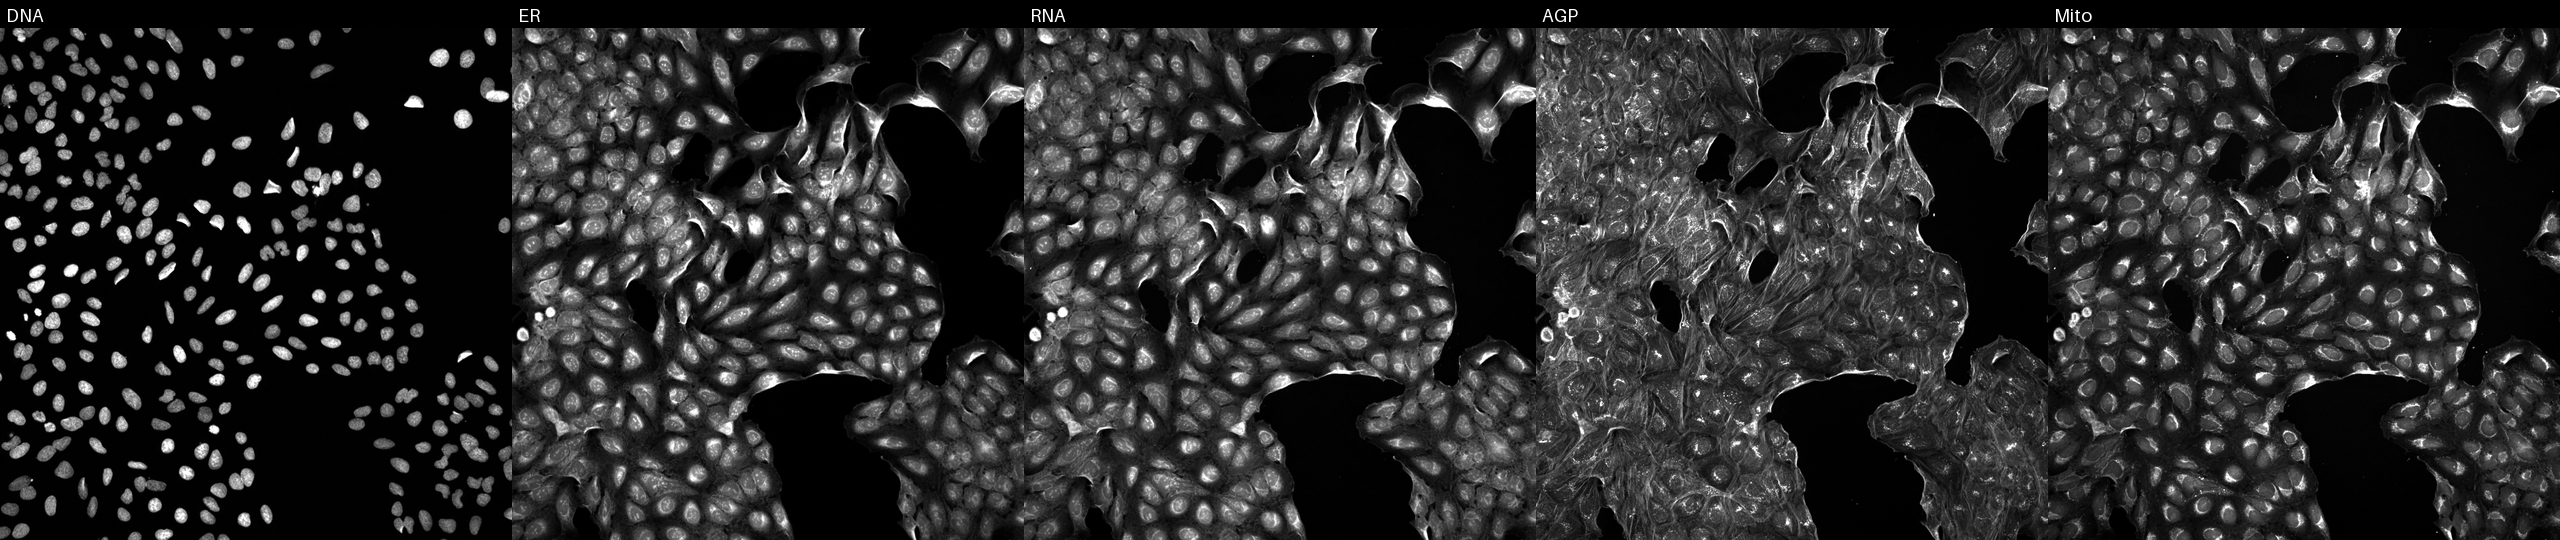
Five-channel Cell Painting image of U2OS cells exposed to a small-molecule compound (InChIKey QTTQCCNPJUNYGS-UHFFFAOYSA-N) (JUMP id JCP2022_075830). From left to right: Hoechst 33342, concanavalin A, SYTO 14, phalloidin and WGA, MitoTracker. Source 5, plate APTJUM106, well C03.